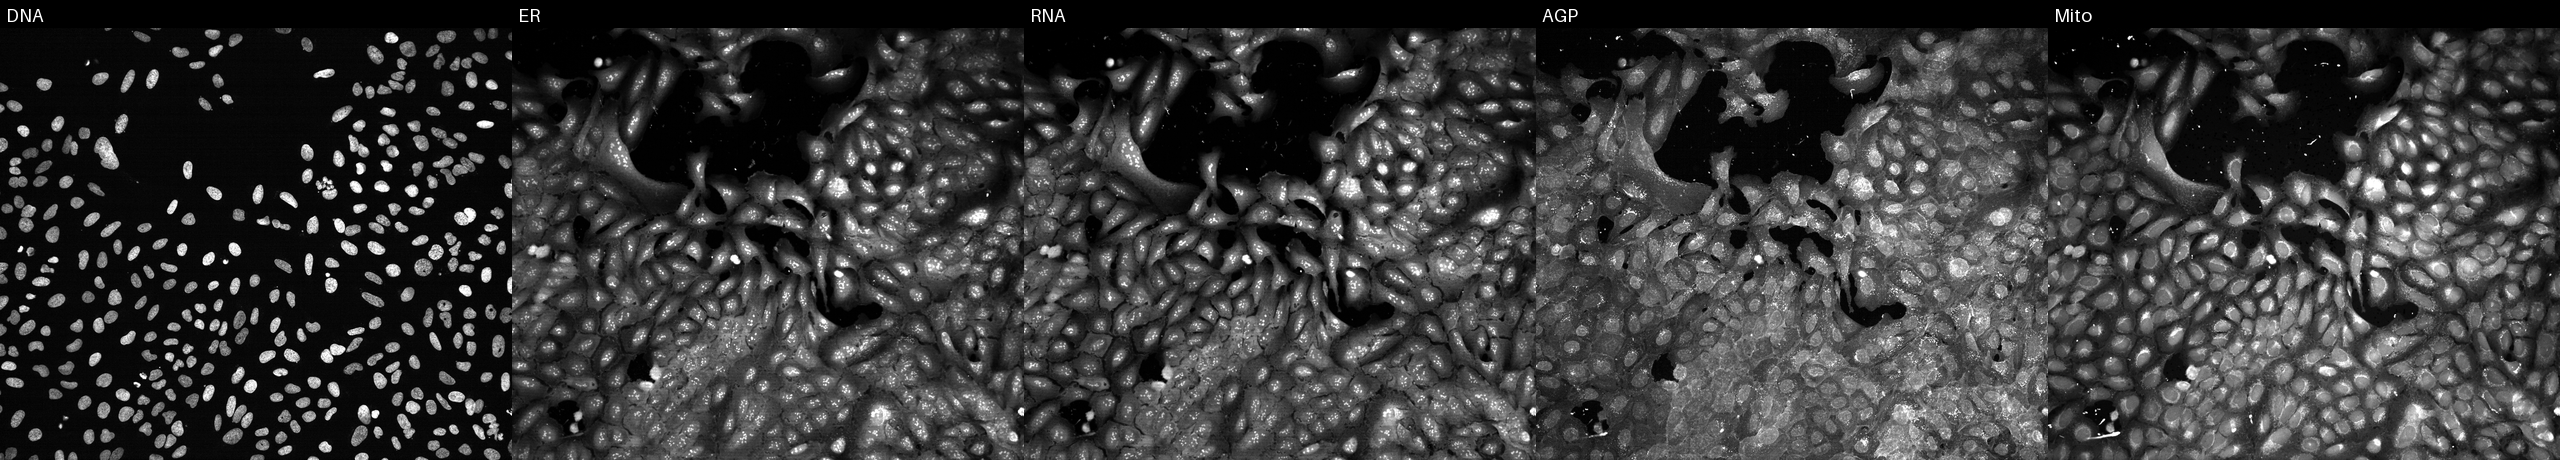
U2OS cells, Cell Painting assay, CRISPR-edited to disrupt IL22RA2 (JUMP id JCP2022_803387). The five panels, left to right, show Hoechst 33342, concanavalin A, SYTO 14, phalloidin and WGA, MitoTracker. Each panel is percentile-stretched 16-bit fluorescence. Source 13, plate CP-CC9-R1-01, well C04.